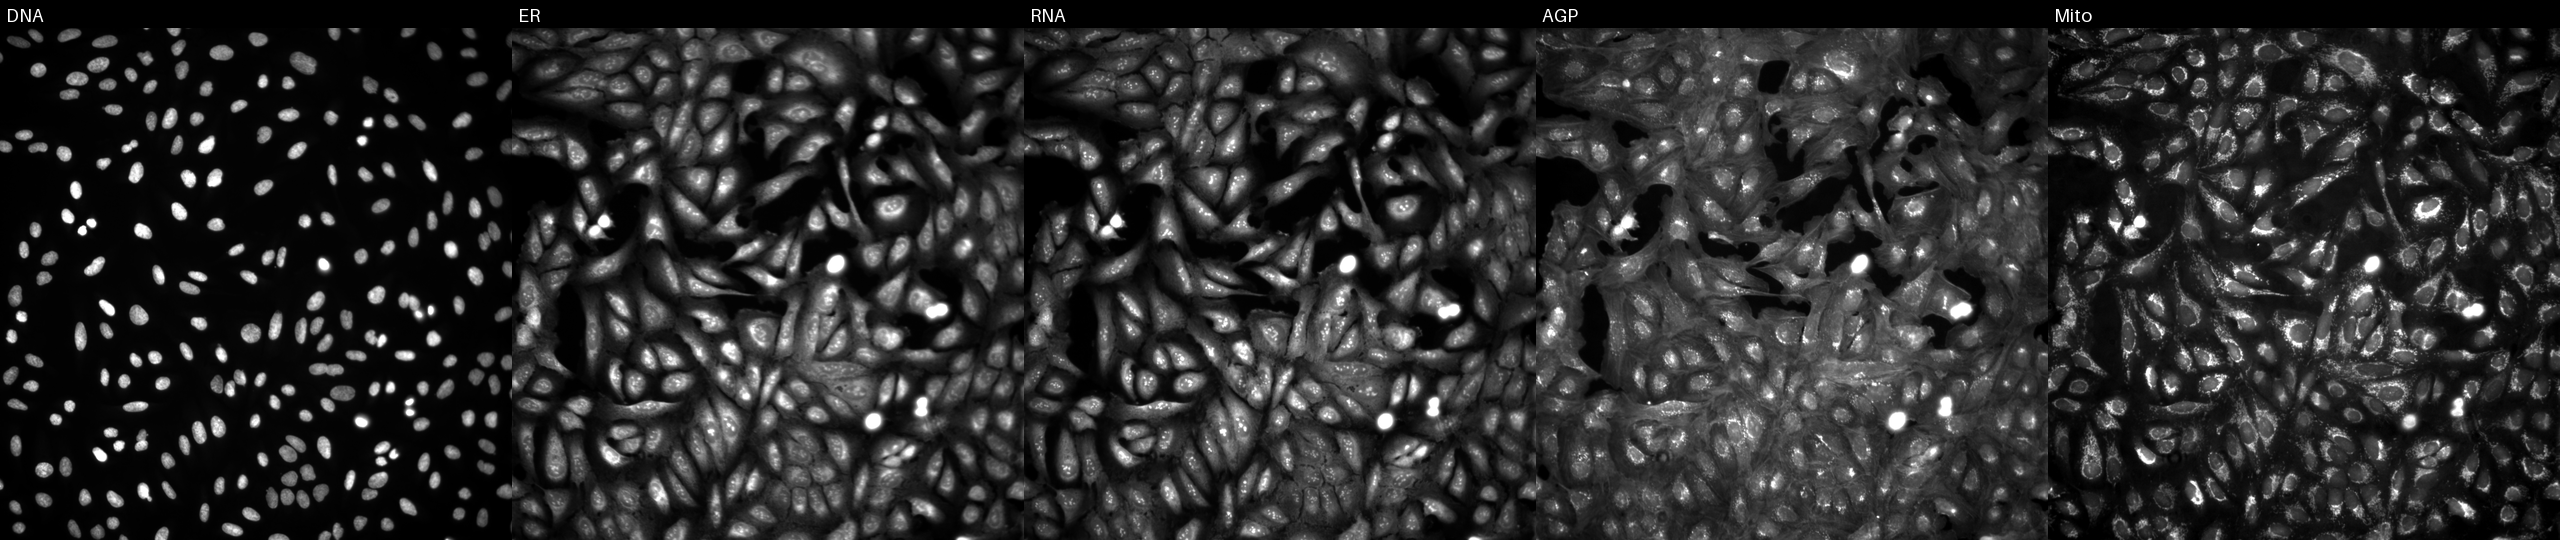
Panels show, left to right, DNA, ER, RNA, AGP, and Mito. U2OS osteosarcoma cells in an empty control well (no perturbation). Cell Painting assay, JUMP-CP dataset.